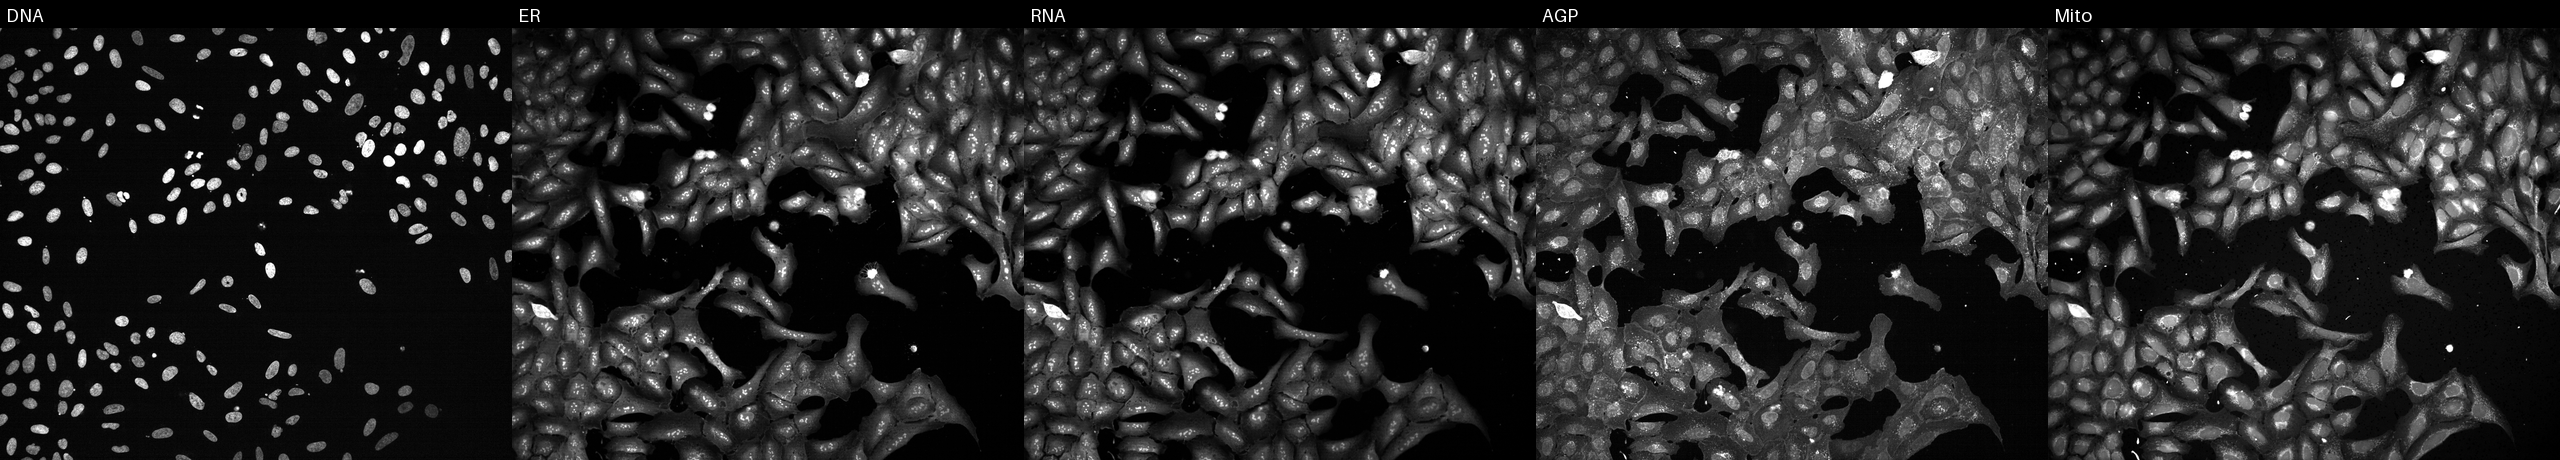
High-content fluorescence microscopy (Cell Painting). Cell line: U2OS. Perturbation: following CRISPR knockout of POLK. Channels (left→right): Hoechst 33342, concanavalin A, SYTO 14, phalloidin and WGA, MitoTracker.